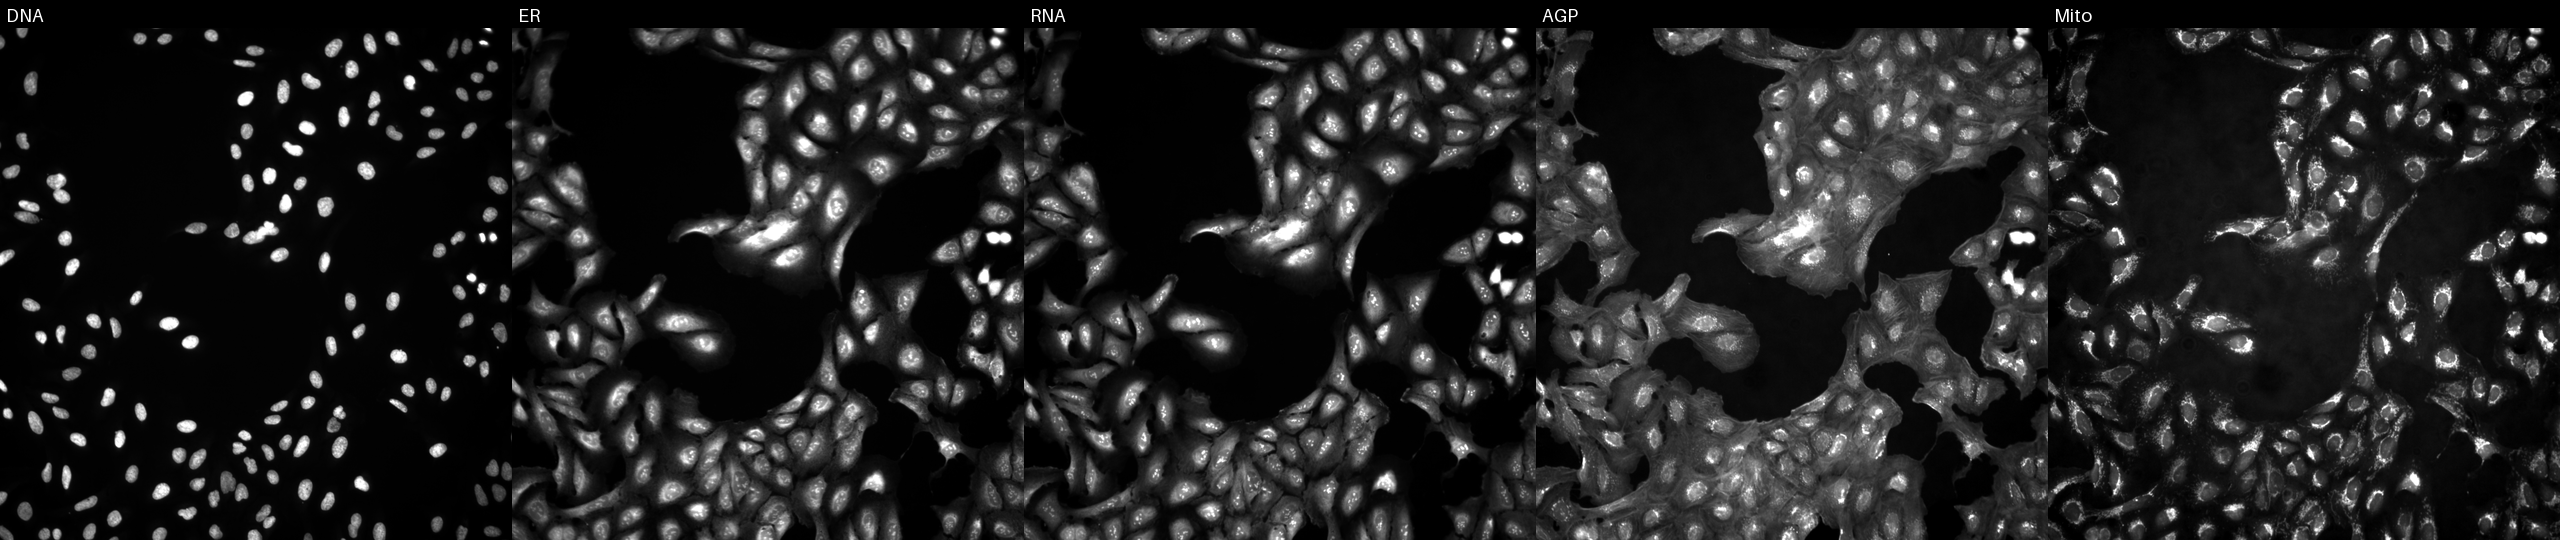
JUMP Cell Painting — ORF plate. U2OS cells in an empty control well (no perturbation). The five panels, left to right, show DNA, ER, RNA, AGP, and Mito.